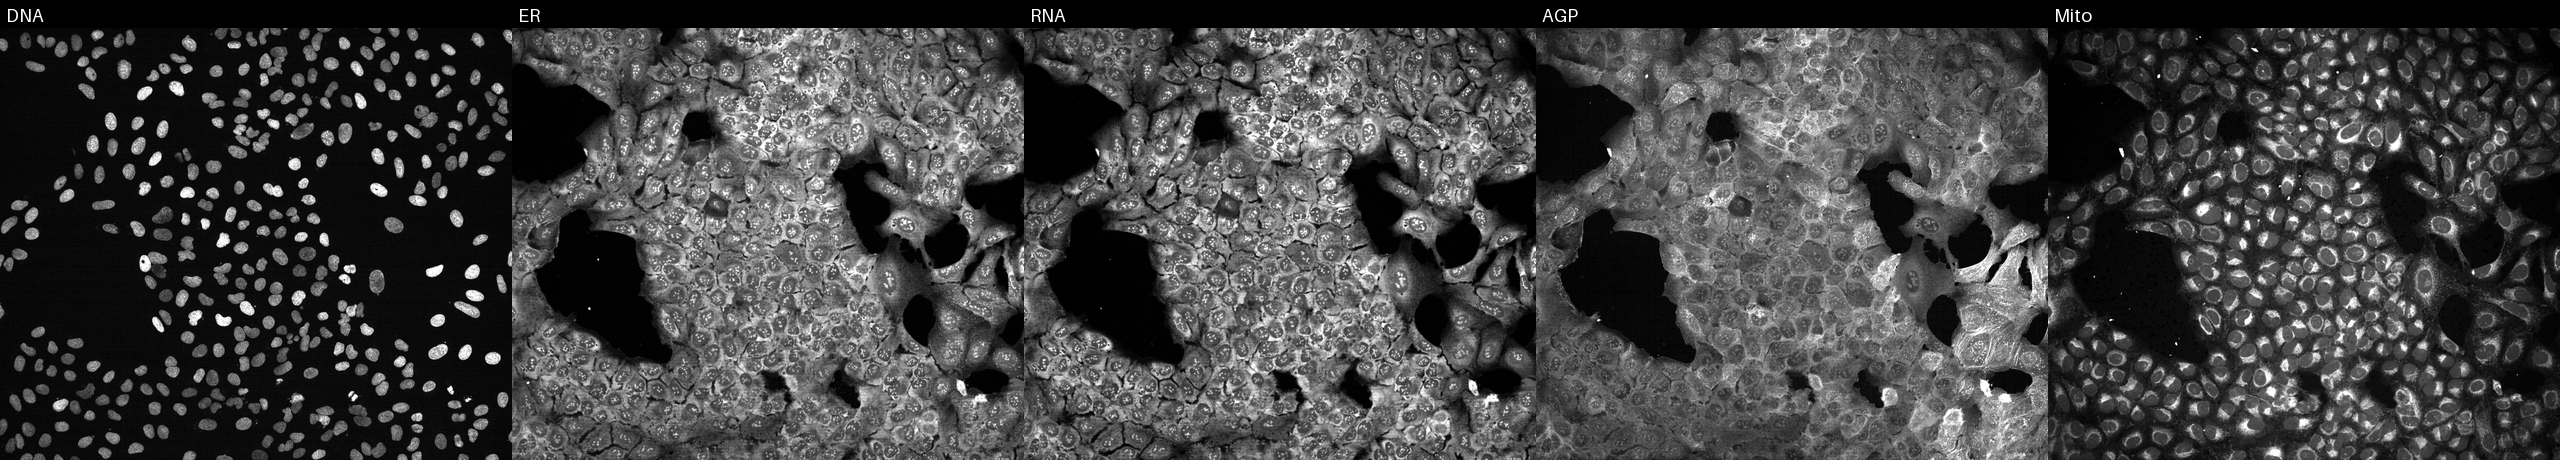
Channels (left→right): DNA (nuclei); ER (endoplasmic reticulum); RNA (nucleoli and cytoplasmic RNA); AGP (actin cytoskeleton, Golgi, and plasma membrane); Mito (mitochondria). U2OS osteosarcoma cells CRISPR-edited to disrupt CBX7 (JUMP id JCP2022_801096). Cell Painting assay, JUMP-CP dataset.